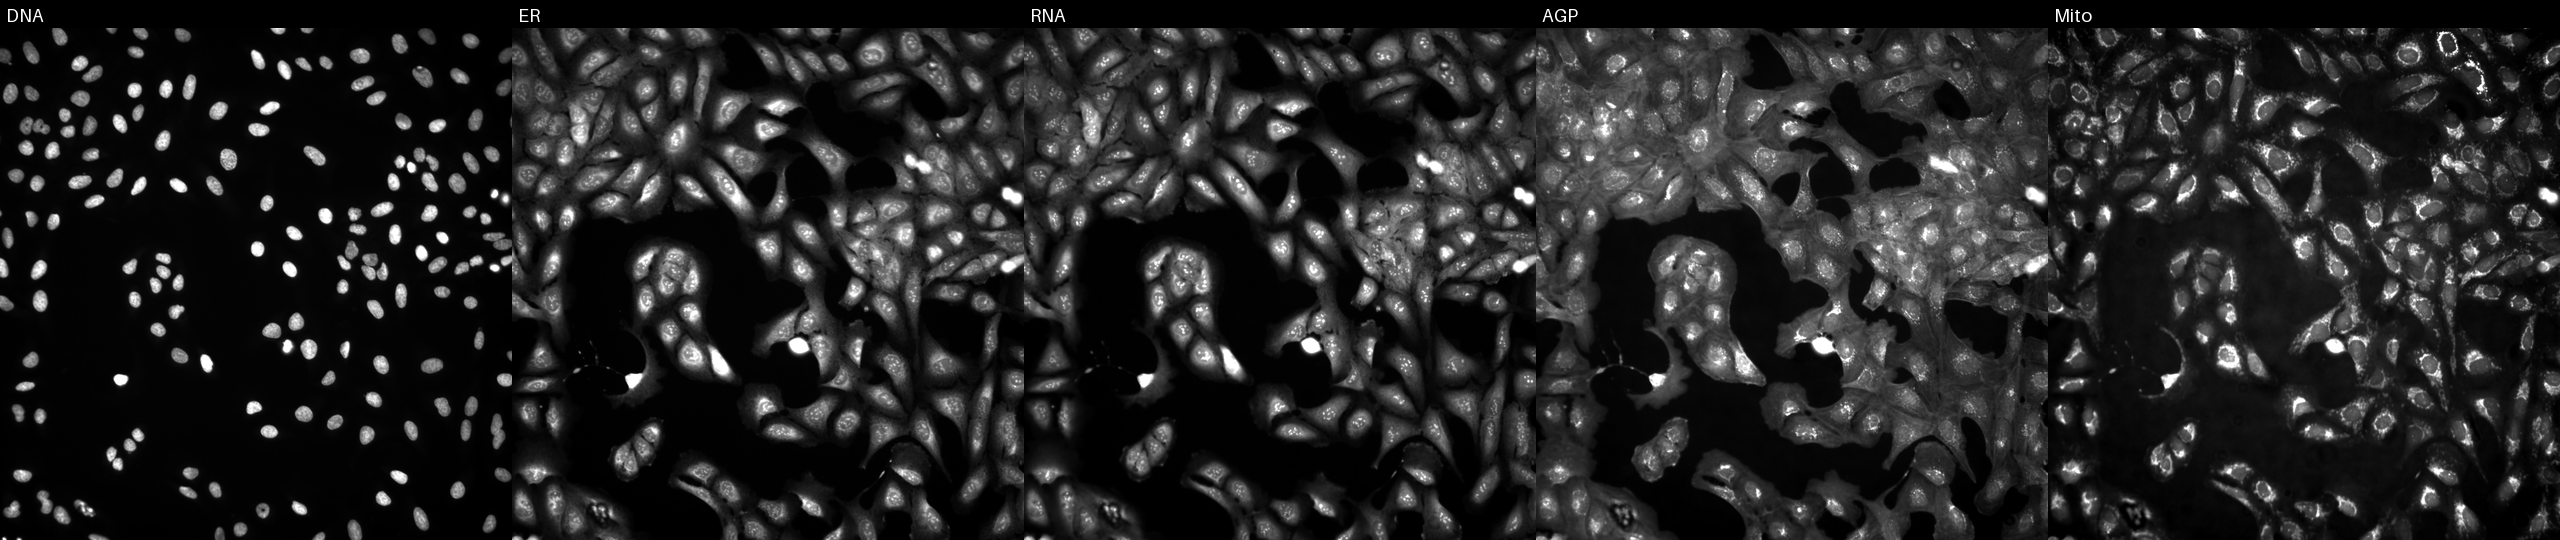
This image strip shows the five Cell Painting channels for a single field of U2OS cells untreated (empty-well control). Panels show, left to right, Hoechst 33342, concanavalin A, SYTO 14, phalloidin and WGA, MitoTracker.